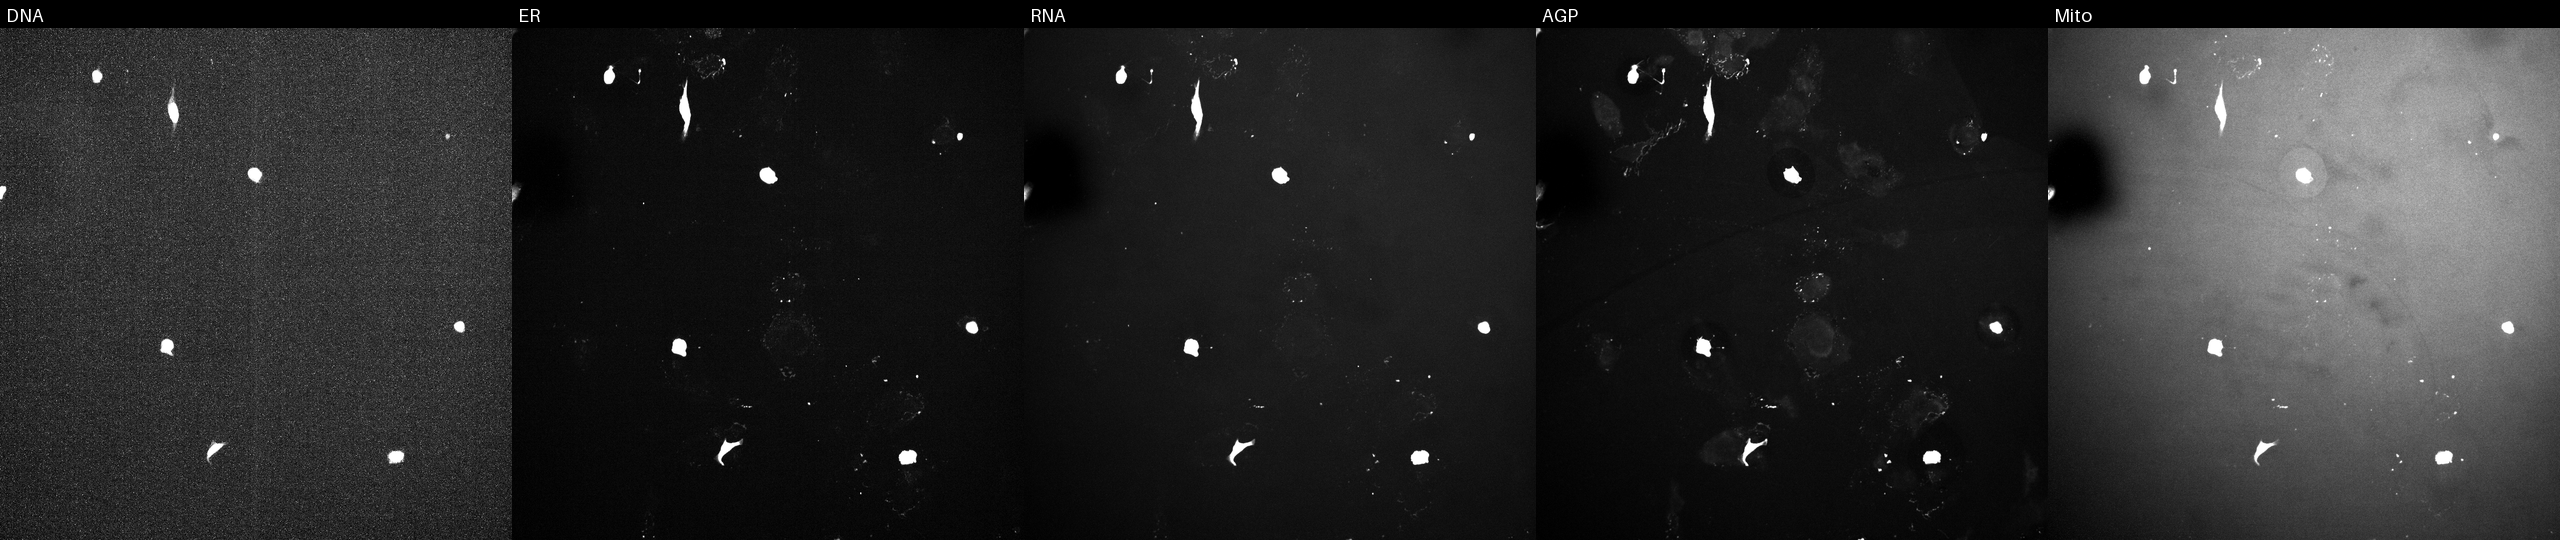
The five panels, left to right, show DNA, ER, RNA, AGP, and Mito. U2OS osteosarcoma cells exposed to a small-molecule compound (InChIKey NQQBNZBOOHHVQP-UHFFFAOYSA-N) (JUMP id JCP2022_060734). Cell Painting assay, JUMP-CP dataset.